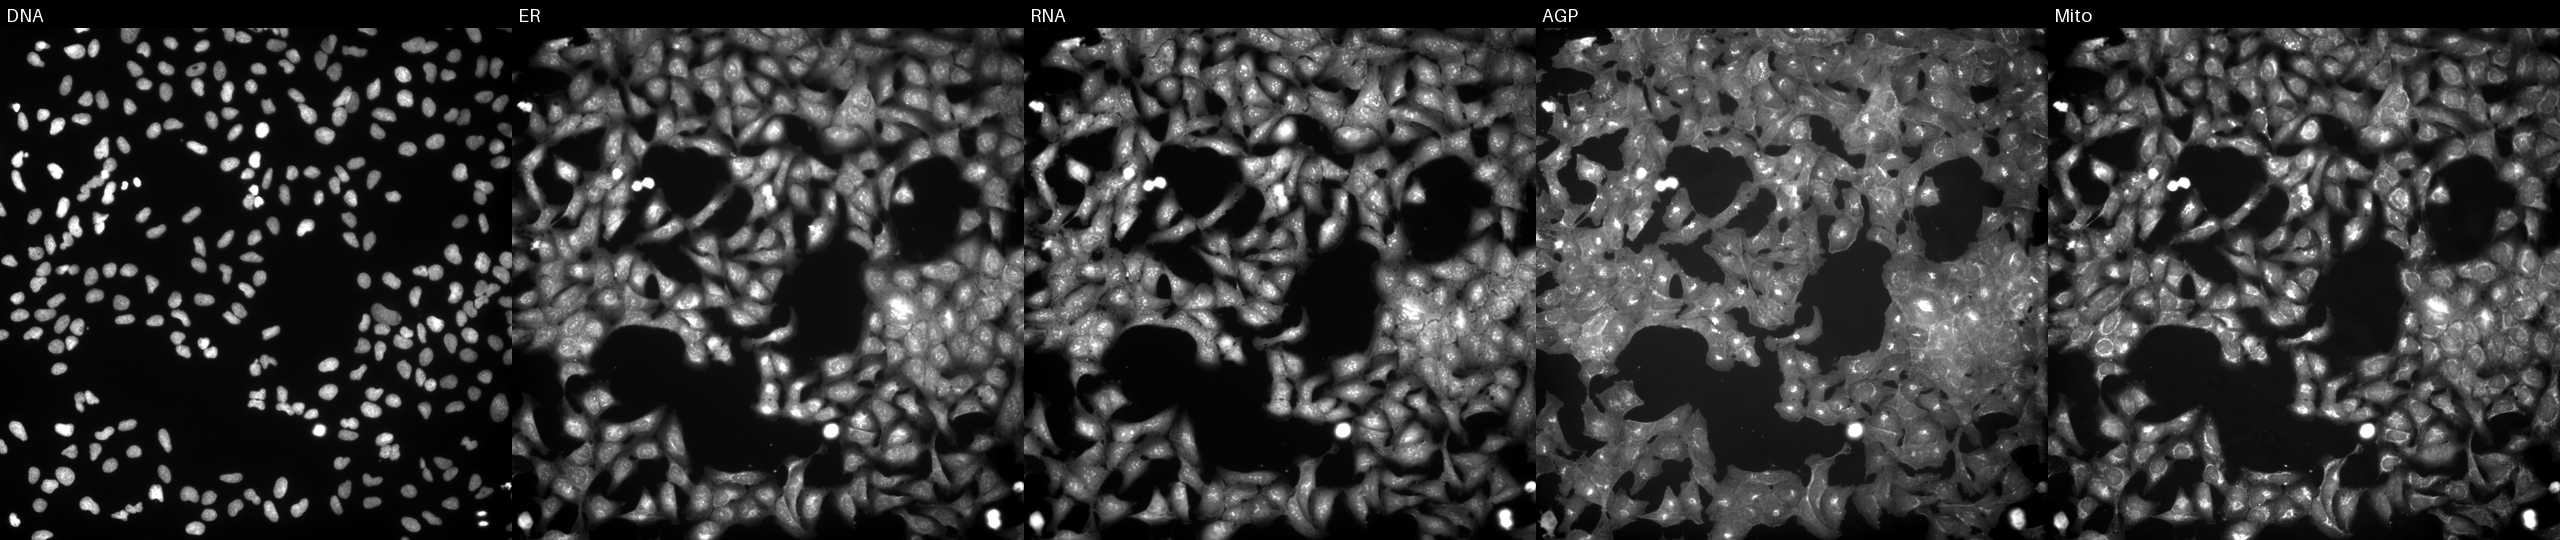
JUMP Cell Painting — COMPOUND plate. U2OS cells treated with NVS-PAK1-1 (positive-control compound). From left to right: Hoechst 33342, concanavalin A, SYTO 14, phalloidin and WGA, MitoTracker.